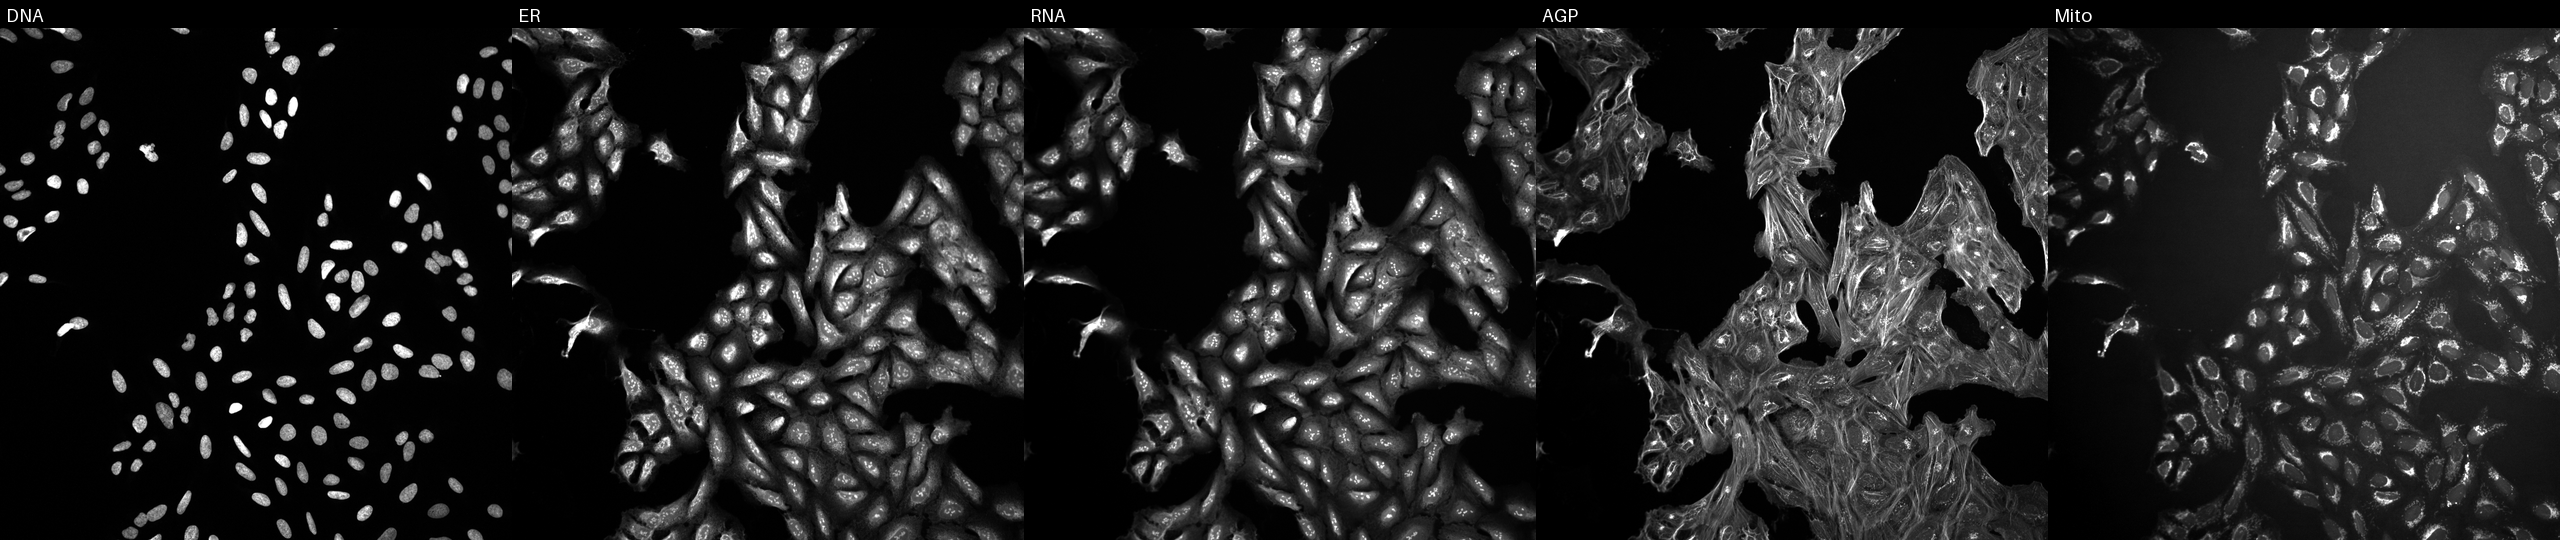
Panels show, left to right, DNA, ER, RNA, AGP, and Mito. U2OS osteosarcoma cells perturbed with a small-molecule compound. Cell Painting assay, JUMP-CP dataset.